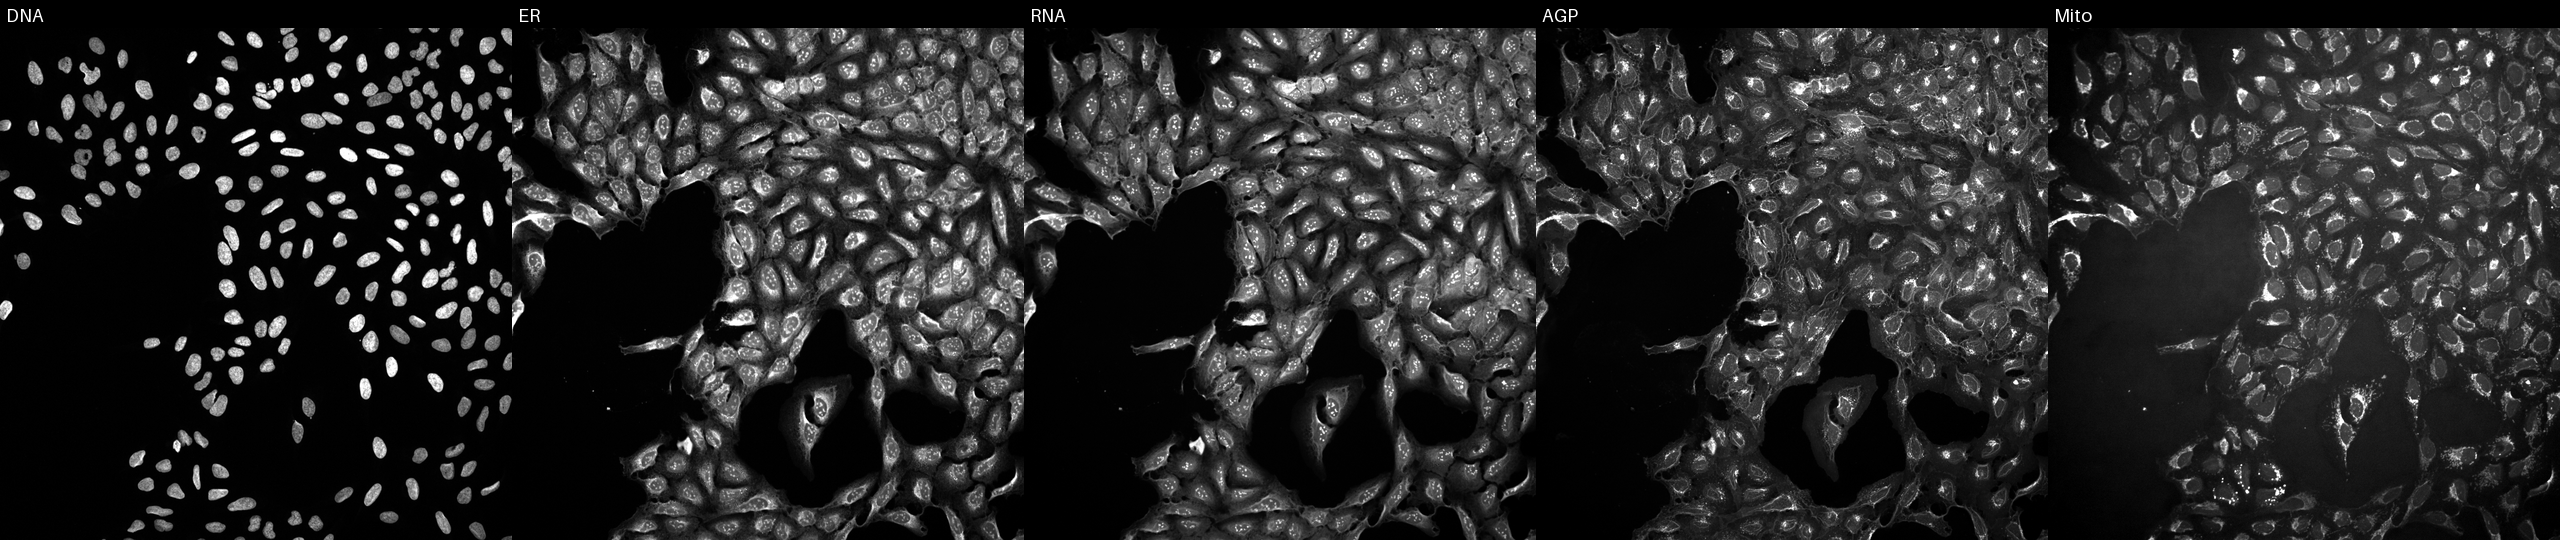
This image strip shows the five Cell Painting channels for a single field of U2OS cells perturbed with a small-molecule compound (InChIKey BYBLEWFAAKGYCD-UHFFFAOYSA-N). The five panels, left to right, show DNA (nuclei); ER (endoplasmic reticulum); RNA (nucleoli and cytoplasmic RNA); AGP (actin cytoskeleton, Golgi, and plasma membrane); Mito (mitochondria). Source 10, plate Dest210803-153958, well O03.